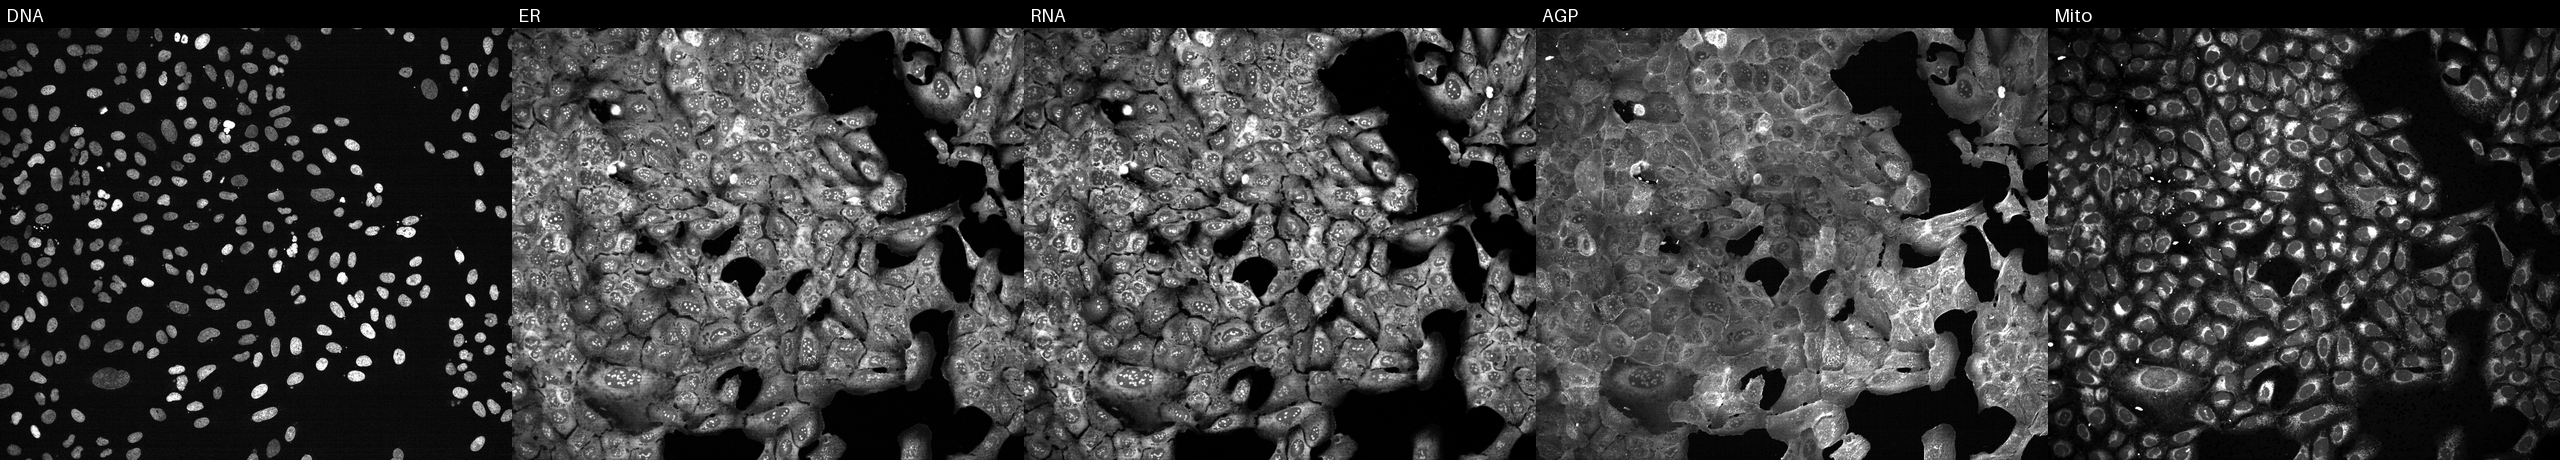
This image strip shows the five Cell Painting channels for a single field of U2OS cells CRISPR-edited to disrupt PGLYRP3. The five panels, left to right, show DNA (nuclei); ER (endoplasmic reticulum); RNA (nucleoli and cytoplasmic RNA); AGP (actin cytoskeleton, Golgi, and plasma membrane); Mito (mitochondria). Source 13, plate CP-CC9-R2-01, well B21.